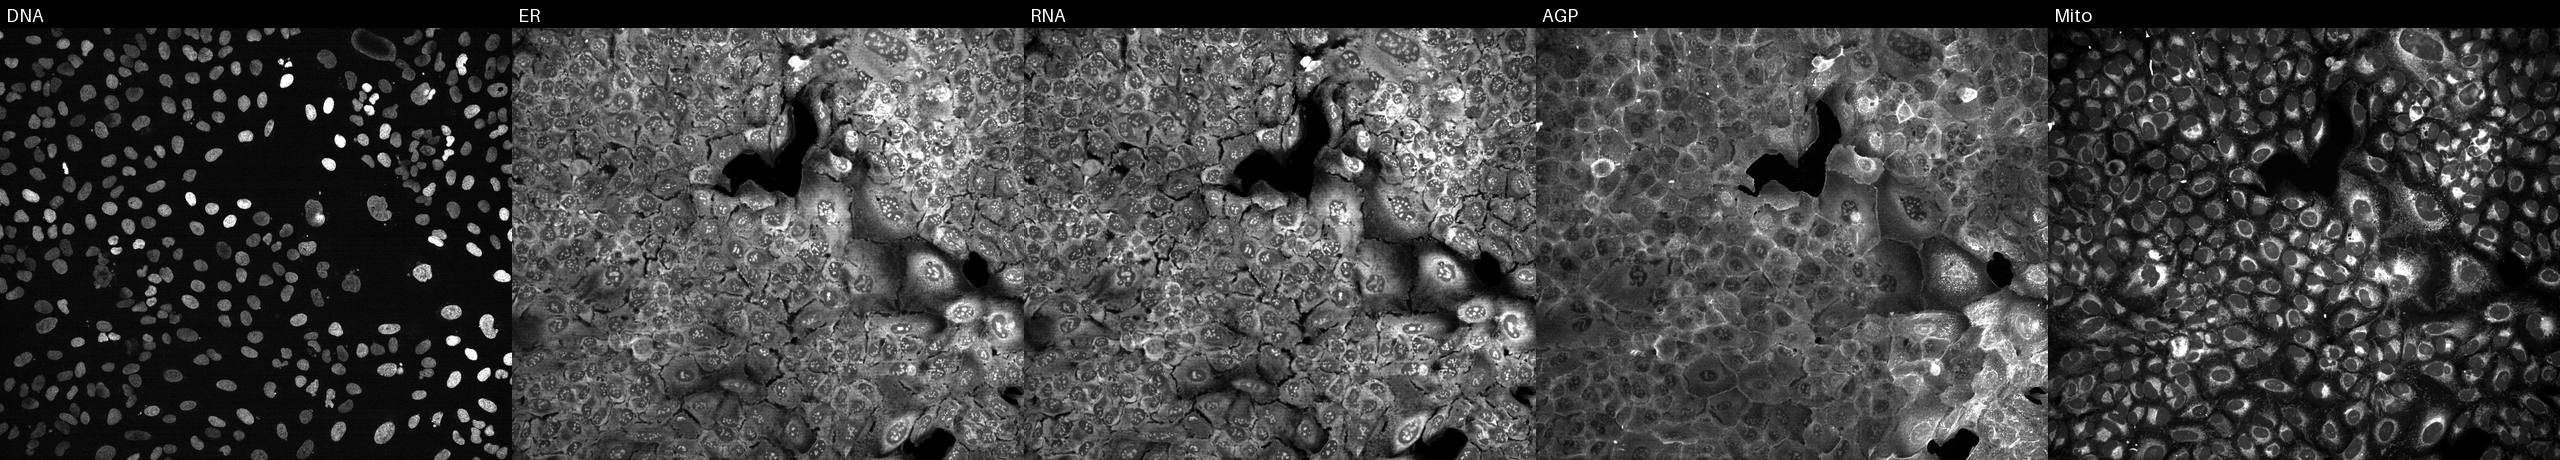
U2OS cells, Cell Painting assay, following CRISPR knockout of SCARB2. Panels show, left to right, DNA, ER, RNA, AGP, and Mito. Each panel is percentile-stretched 16-bit fluorescence.